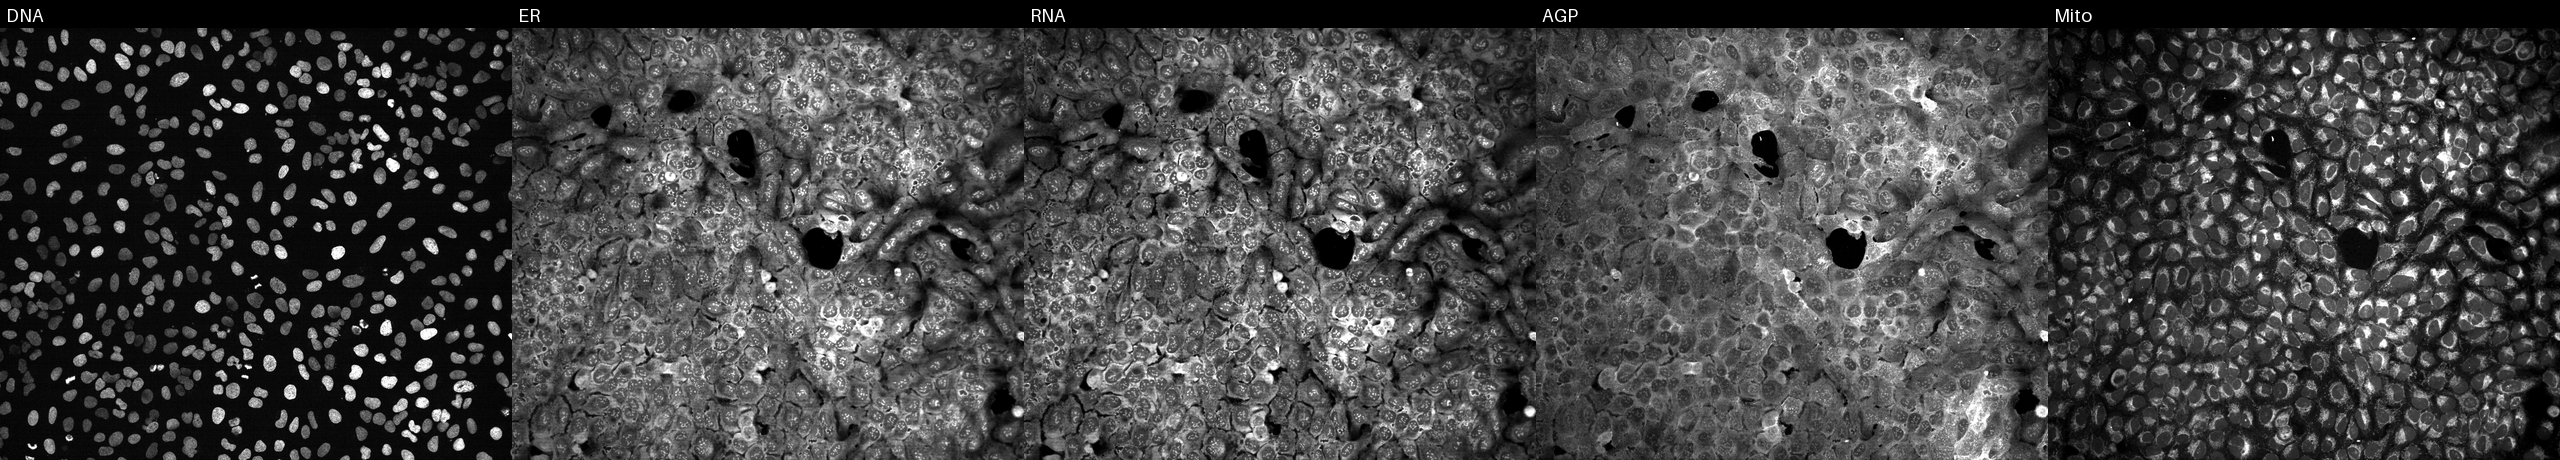
JUMP Cell Painting — CRISPR plate. U2OS cells following CRISPR knockout of PTCH1 (JUMP id JCP2022_805637). The five panels, left to right, show DNA (nuclei); ER (endoplasmic reticulum); RNA (nucleoli and cytoplasmic RNA); AGP (actin cytoskeleton, Golgi, and plasma membrane); Mito (mitochondria).